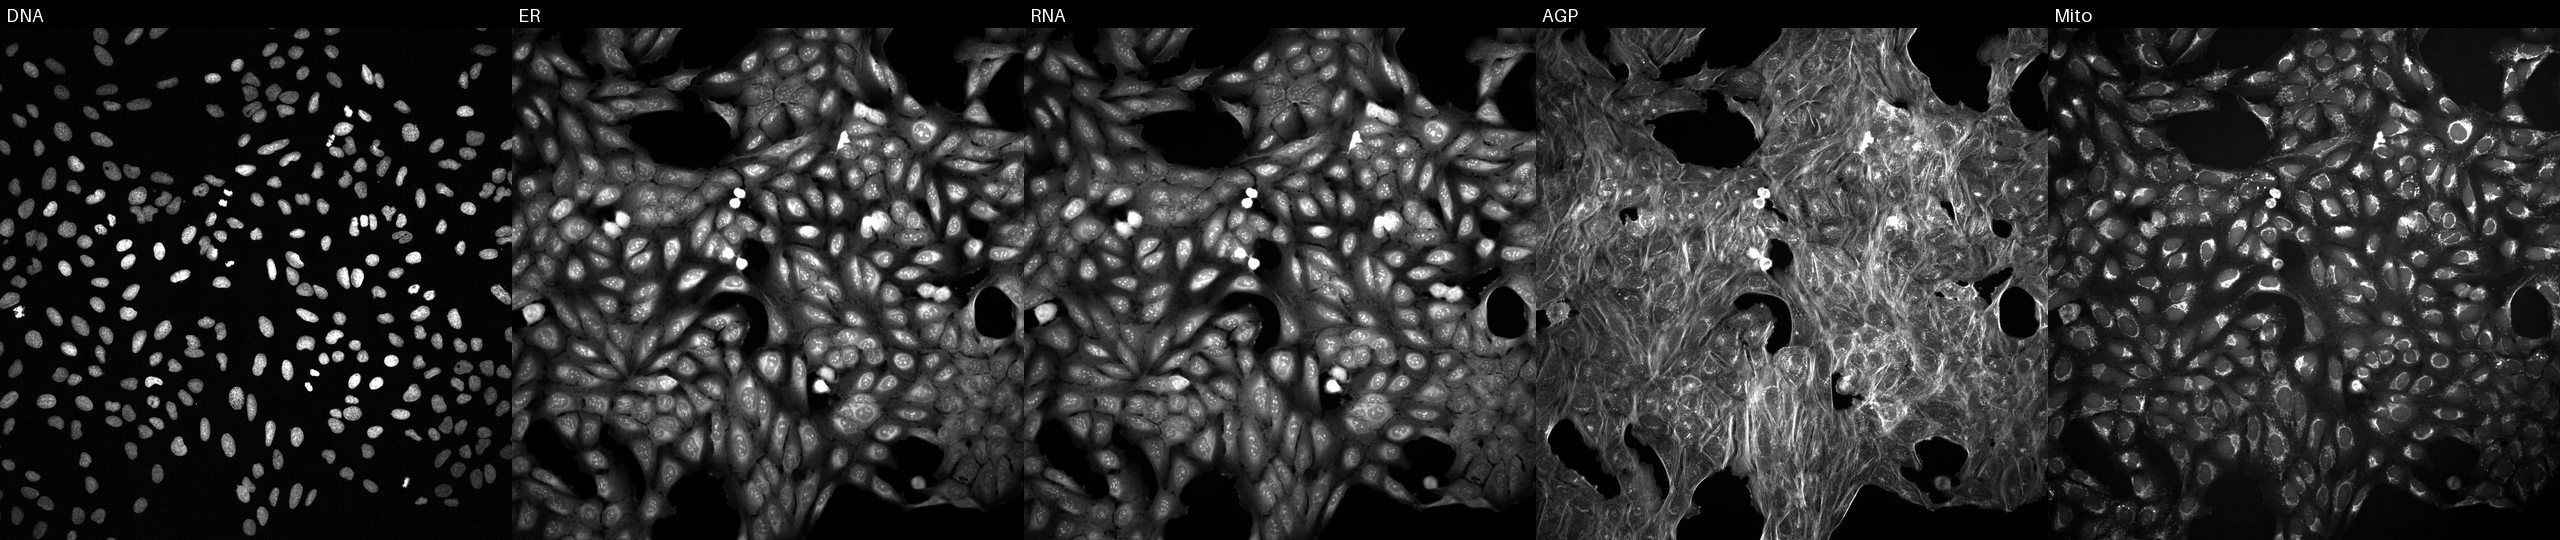
Panels show, left to right, DNA (nuclei); ER (endoplasmic reticulum); RNA (nucleoli and cytoplasmic RNA); AGP (actin cytoskeleton, Golgi, and plasma membrane); Mito (mitochondria). U2OS osteosarcoma cells perturbed with a small-molecule compound [SMILES: CC(C)NC(=O)C(=O)Nc1ccccc1C(=O)NCc1ccccn1]. Cell Painting assay, JUMP-CP dataset.